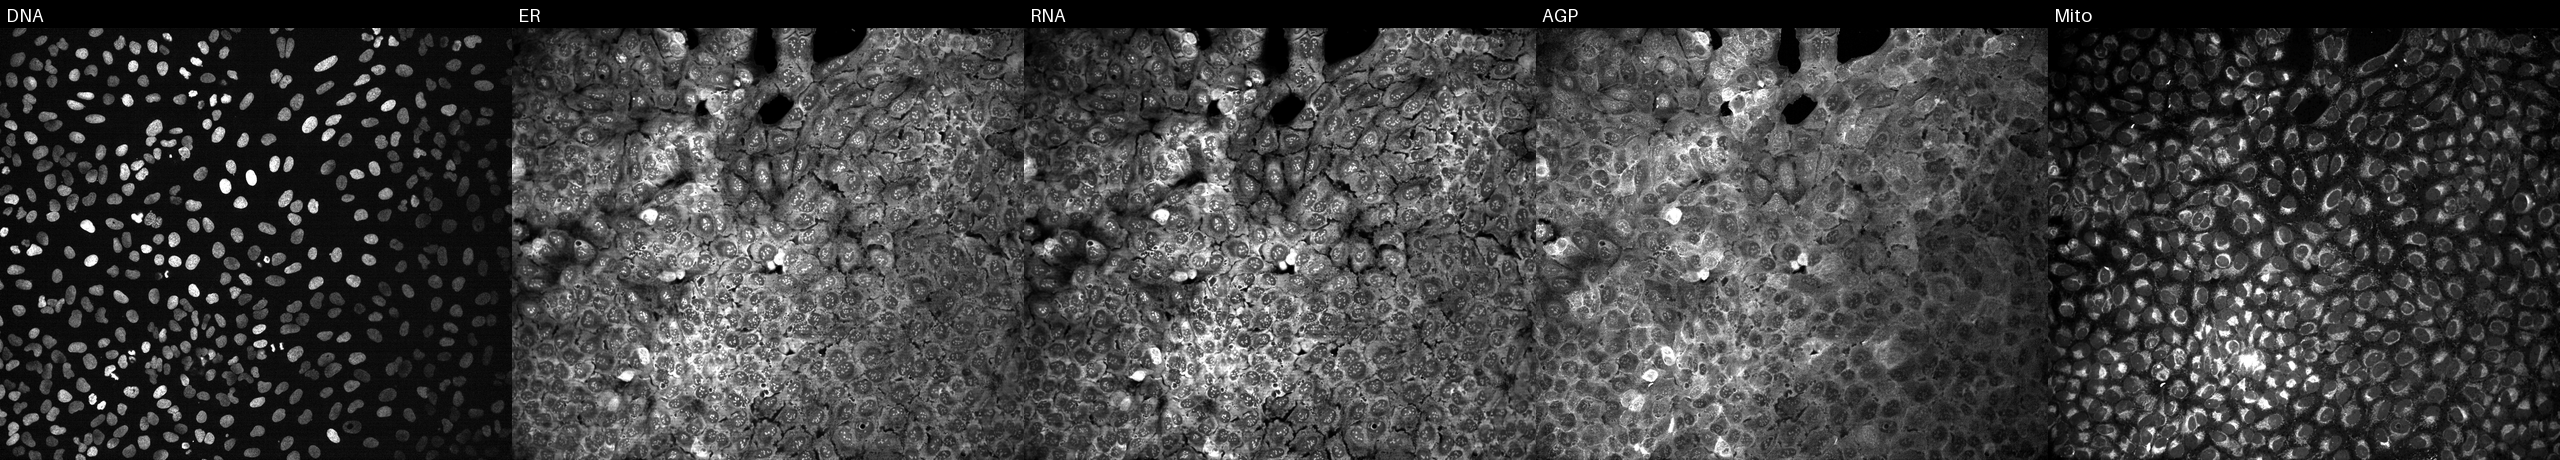
High-content fluorescence microscopy (Cell Painting). Cell line: U2OS. Perturbation: with no CRISPR guide (negative control). From left to right: Hoechst 33342, concanavalin A, SYTO 14, phalloidin and WGA, MitoTracker. Source 13, plate CP-CC9-R3-01, well D23.